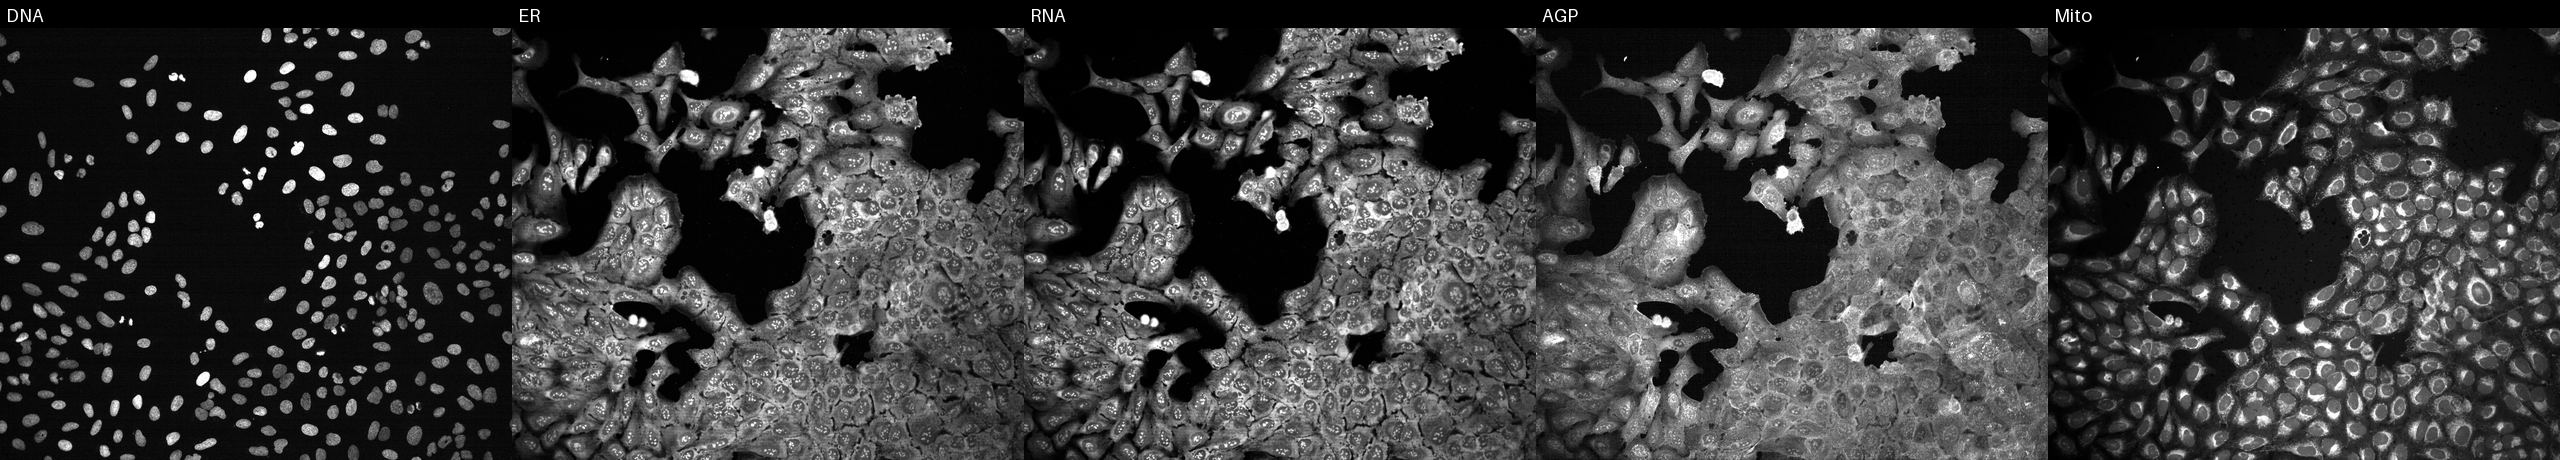
U2OS cells, Cell Painting assay, following CRISPR knockout of HFE. Channels (left→right): DNA, ER, RNA, AGP, and Mito. Each panel is percentile-stretched 16-bit fluorescence. Source 13, plate CP-CC9-R2-02, well J22.